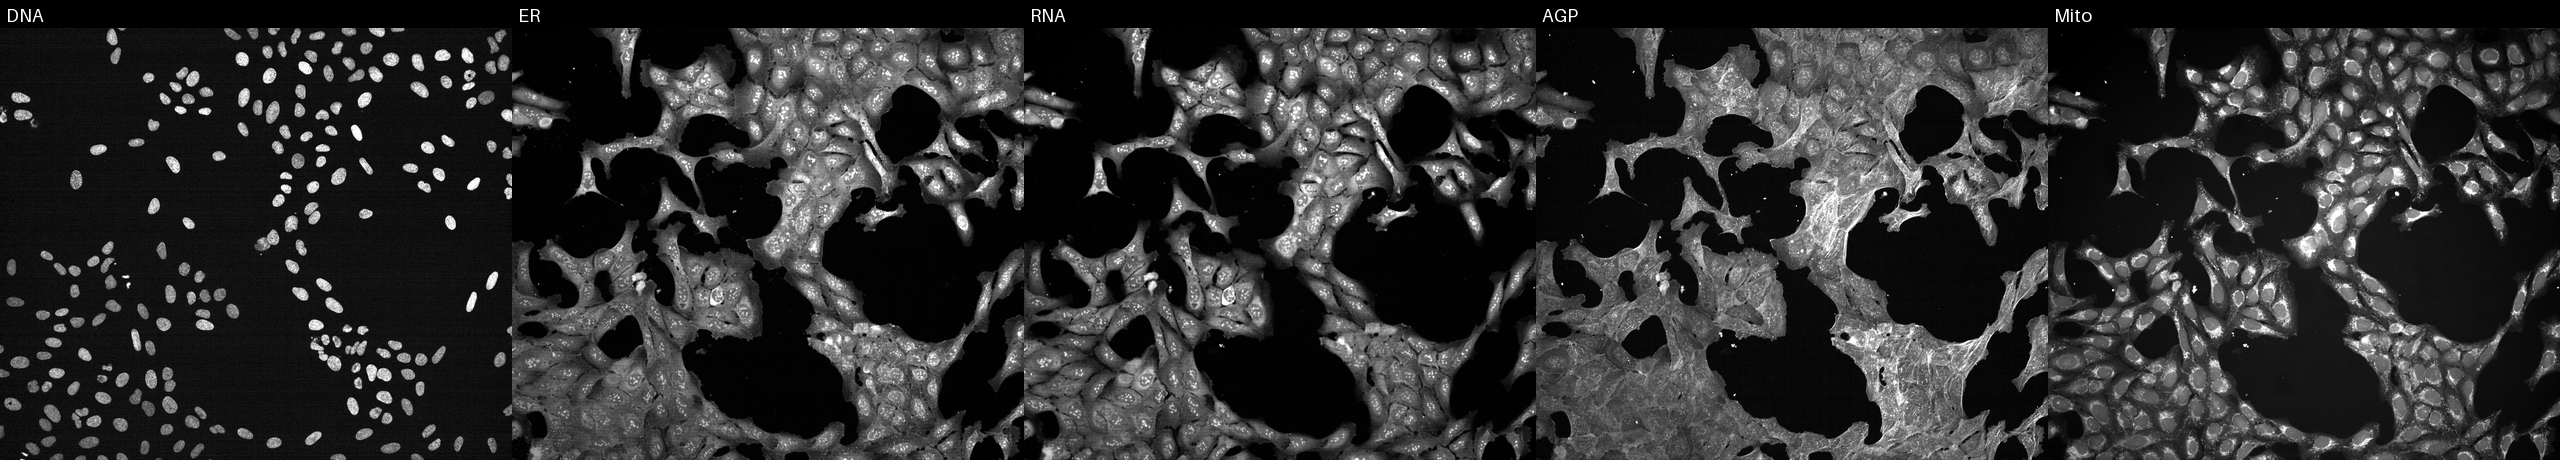
U2OS cells, Cell Painting assay, perturbed with a small-molecule compound (InChIKey LLIFMNUXGDHTRO-UHFFFAOYSA-N). Channels (left→right): DNA (nuclei); ER (endoplasmic reticulum); RNA (nucleoli and cytoplasmic RNA); AGP (actin cytoskeleton, Golgi, and plasma membrane); Mito (mitochondria). Each panel is percentile-stretched 16-bit fluorescence.